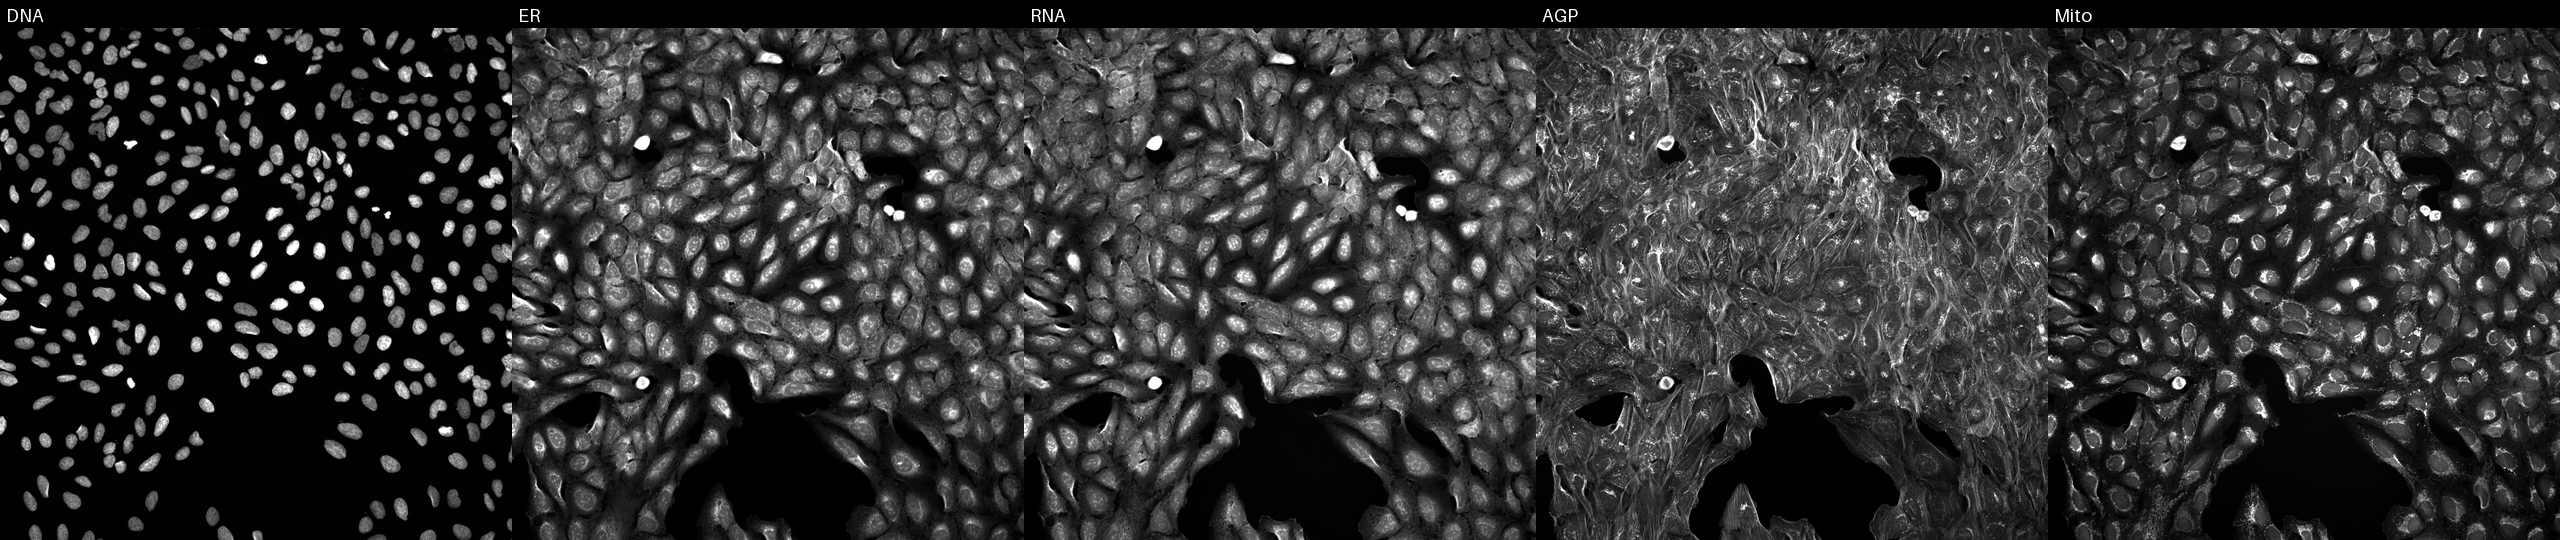
JUMP Cell Painting — TARGET2 plate. U2OS cells perturbed with a small-molecule compound (InChIKey YULUCECVQOCQFQ-UHFFFAOYSA-N) [SMILES: NCC(=O)Nc1ccc(-n2nc(C(F)(F)F)cc2-c2ccc3c(ccc4ccccc43)c2)cc1]. The five panels, left to right, show DNA (nuclei); ER (endoplasmic reticulum); RNA (nucleoli and cytoplasmic RNA); AGP (actin cytoskeleton, Golgi, and plasma membrane); Mito (mitochondria).